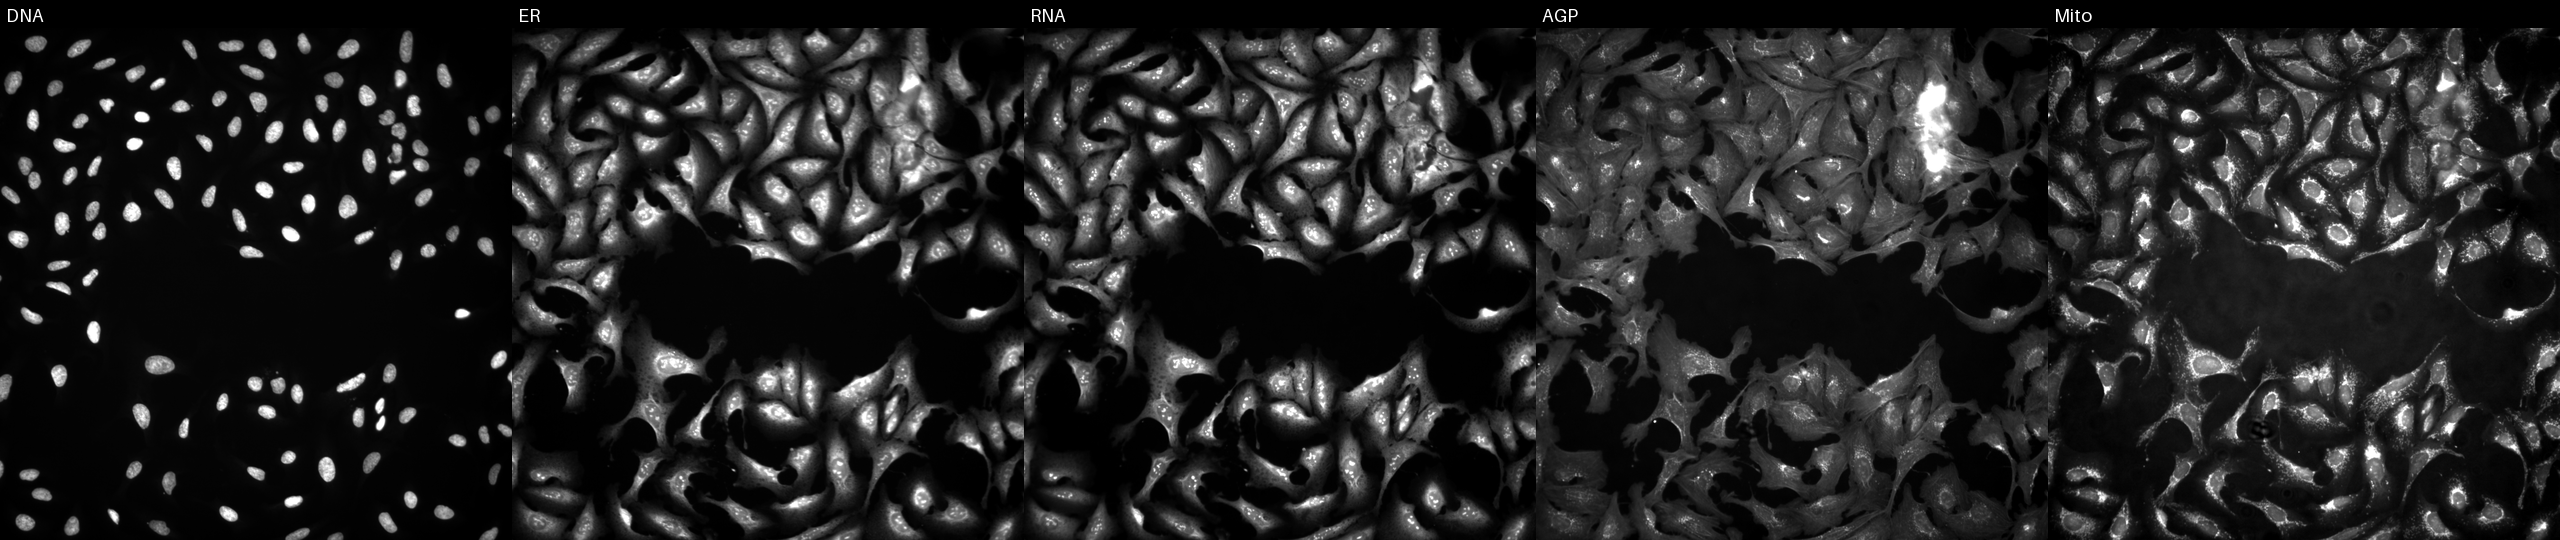
The five panels, left to right, show Hoechst 33342, concanavalin A, SYTO 14, phalloidin and WGA, MitoTracker. U2OS osteosarcoma cells with CAMKK1 overexpressed (ORF) (JUMP id JCP2022_914202). Cell Painting assay, JUMP-CP dataset.